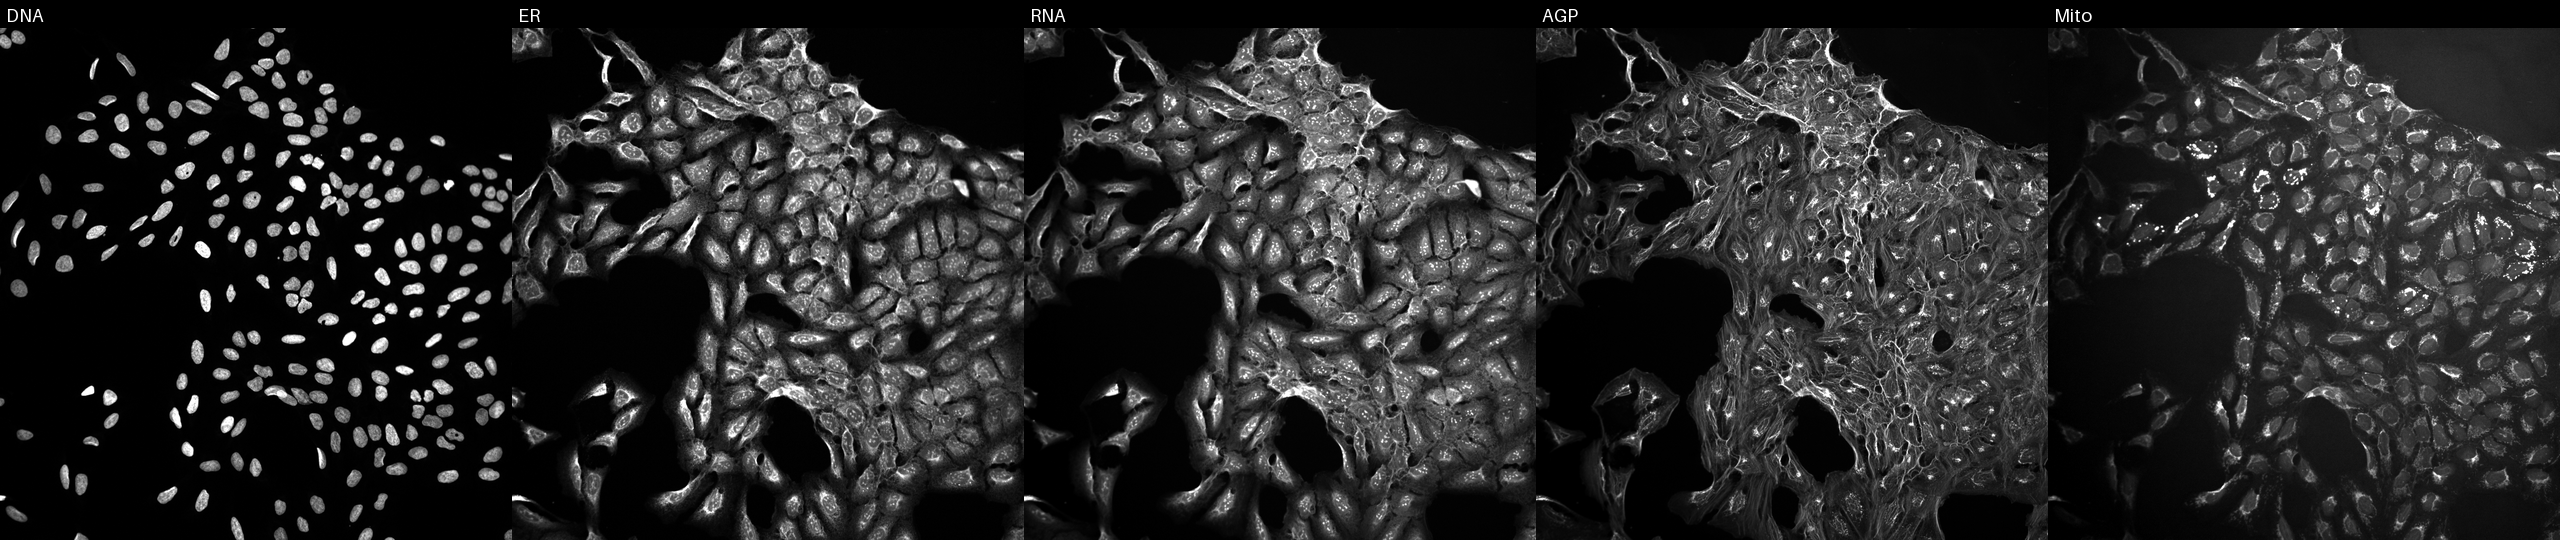
From left to right: DNA, ER, RNA, AGP, and Mito. U2OS osteosarcoma cells untreated (empty-well control) (JUMP id JCP2022_999999). Cell Painting assay, JUMP-CP dataset. Source 10, plate Dest210531-152324, well J21.